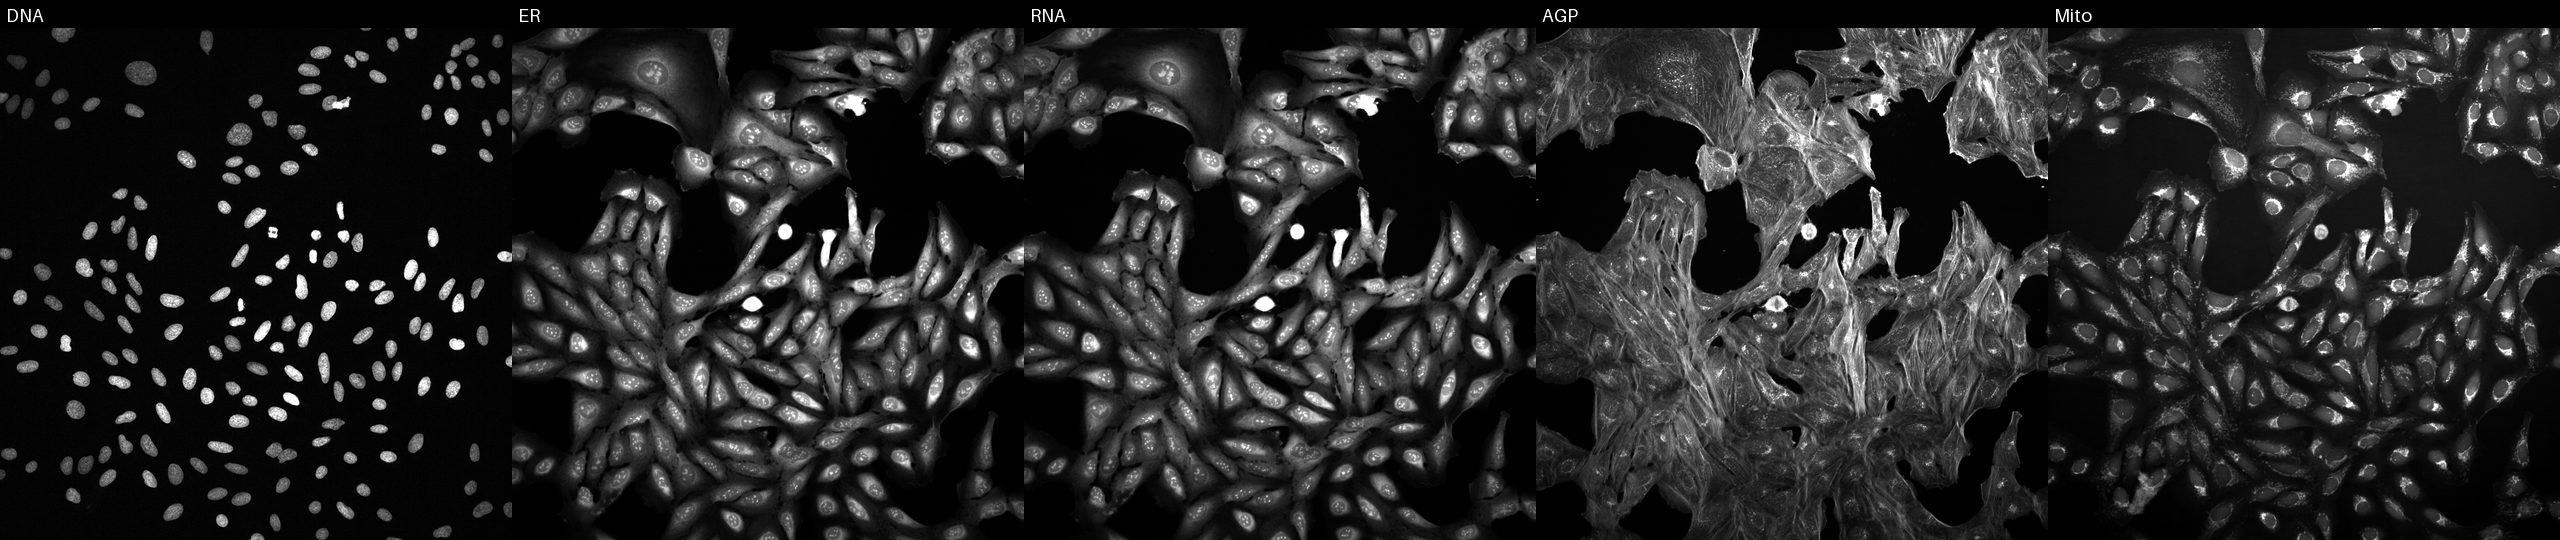
Channels (left→right): DNA, ER, RNA, AGP, and Mito. U2OS osteosarcoma cells exposed to DMSO alone as a negative control. Cell Painting assay, JUMP-CP dataset. Source 2, plate 1053597936, well C17.